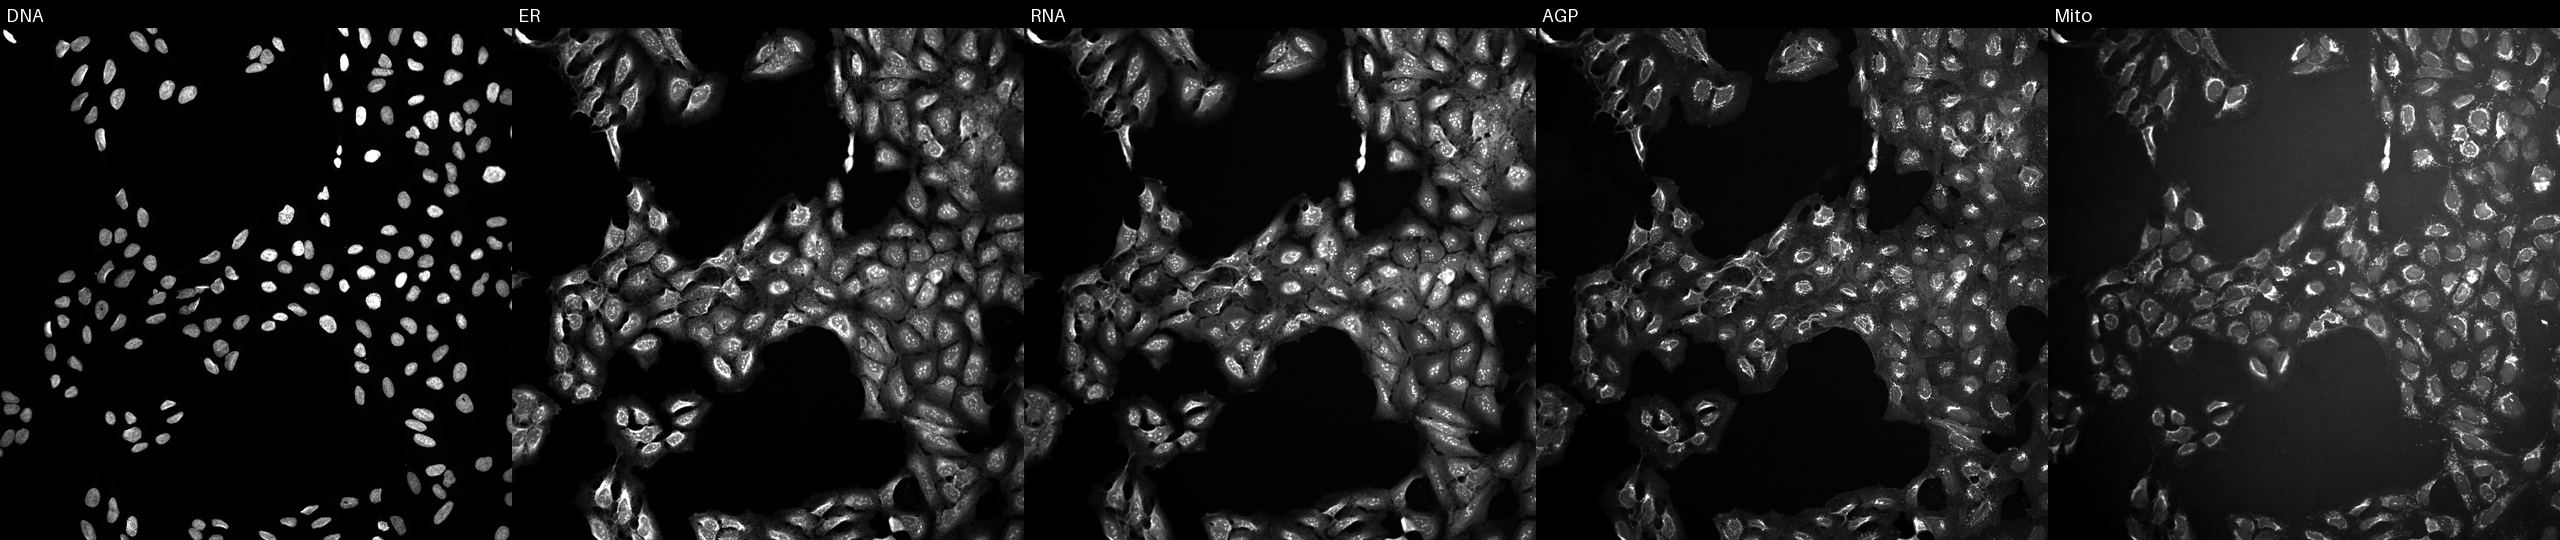
Five-channel Cell Painting image of U2OS cells perturbed with a small-molecule compound (InChIKey KFAKESMKRPNZTM-UHFFFAOYSA-N). Panels show, left to right, DNA (nuclei); ER (endoplasmic reticulum); RNA (nucleoli and cytoplasmic RNA); AGP (actin cytoskeleton, Golgi, and plasma membrane); Mito (mitochondria).